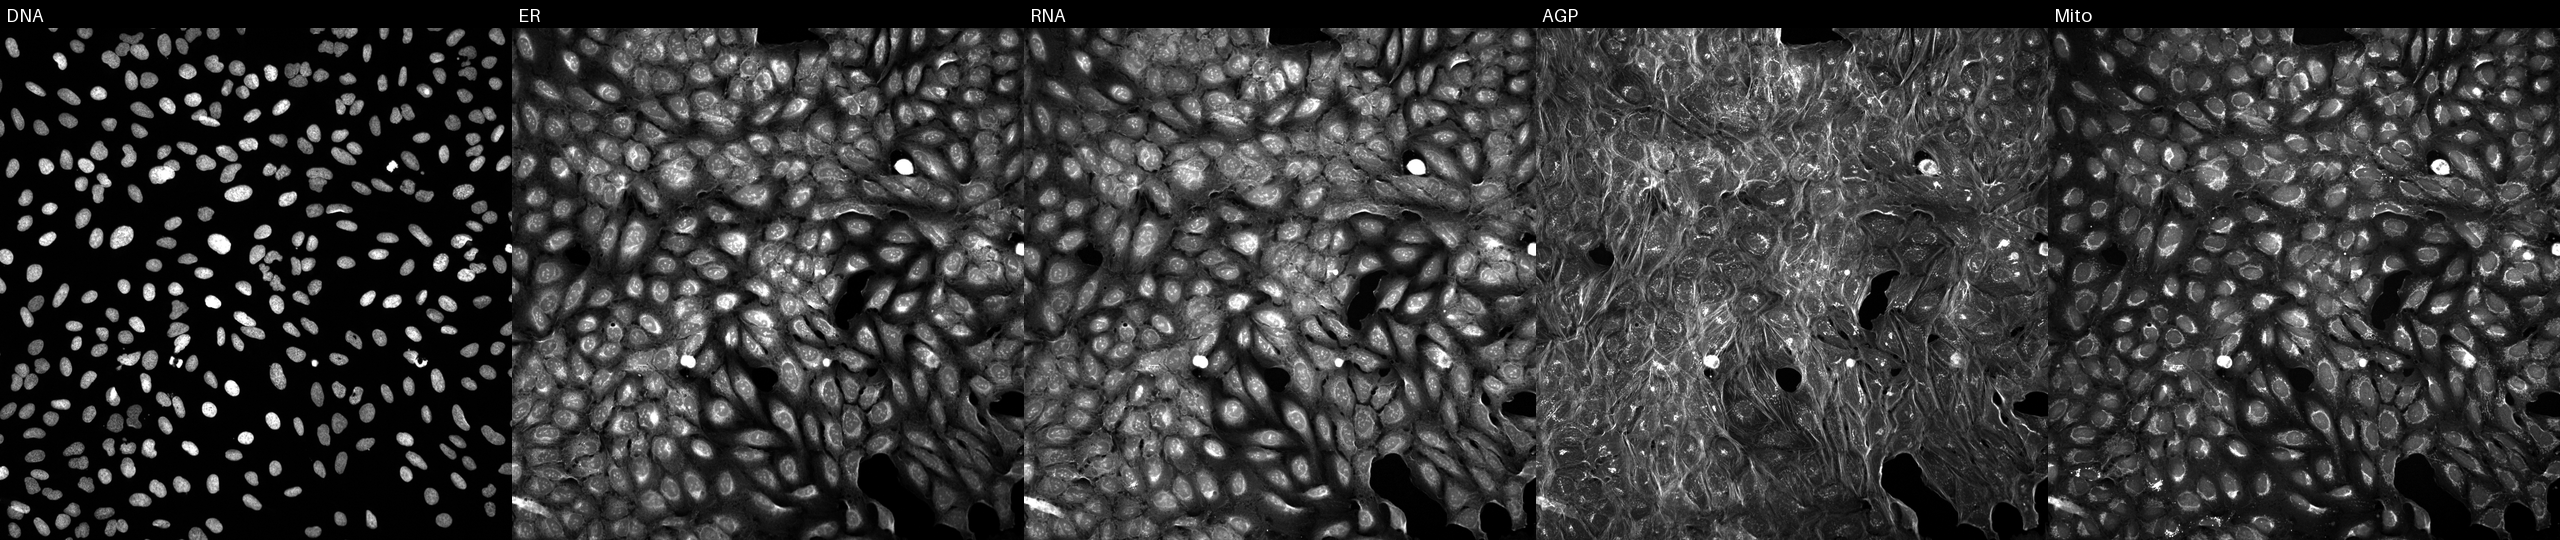
High-content fluorescence microscopy (Cell Painting). Cell line: U2OS. Perturbation: exposed to a small-molecule compound (InChIKey JDKKNQACNITFEA-UHFFFAOYSA-N) (JUMP id JCP2022_039047). Panels show, left to right, DNA (nuclei); ER (endoplasmic reticulum); RNA (nucleoli and cytoplasmic RNA); AGP (actin cytoskeleton, Golgi, and plasma membrane); Mito (mitochondria). Source 5, plate ACPJUM032, well O10.